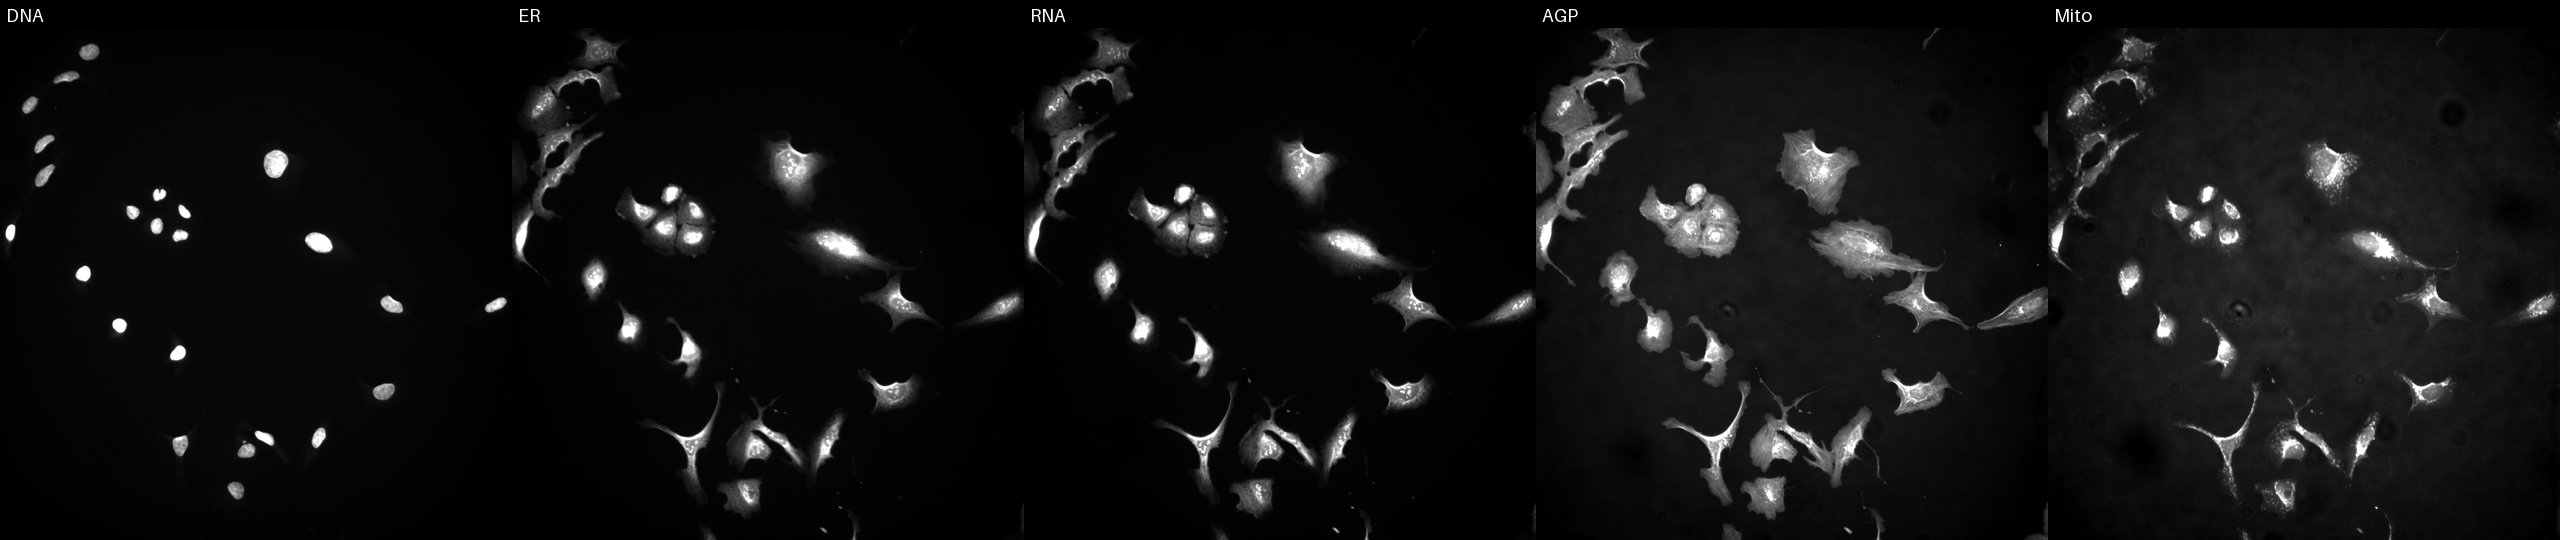
High-content fluorescence microscopy (Cell Painting). Cell line: U2OS. Perturbation: transduced with an ORF construct for PTH. From left to right: DNA, ER, RNA, AGP, and Mito.